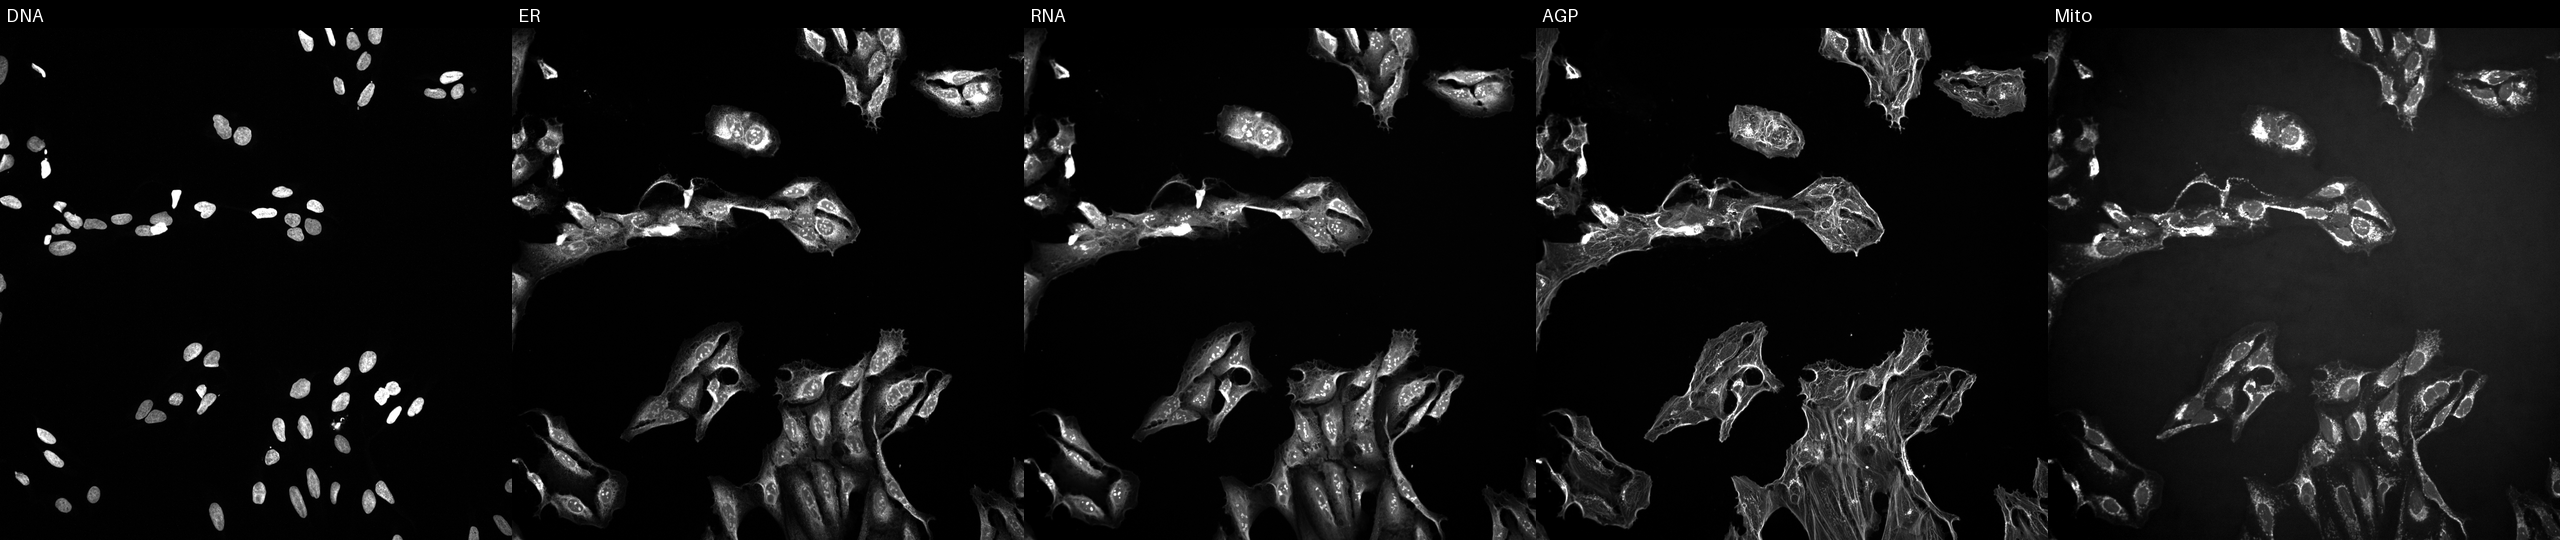
Panels show, left to right, DNA (nuclei); ER (endoplasmic reticulum); RNA (nucleoli and cytoplasmic RNA); AGP (actin cytoskeleton, Golgi, and plasma membrane); Mito (mitochondria). U2OS osteosarcoma cells exposed to a small-molecule compound (InChIKey PMXCMJLOPOFPBT-UHFFFAOYSA-N) (JUMP id JCP2022_069668). Cell Painting assay, JUMP-CP dataset.